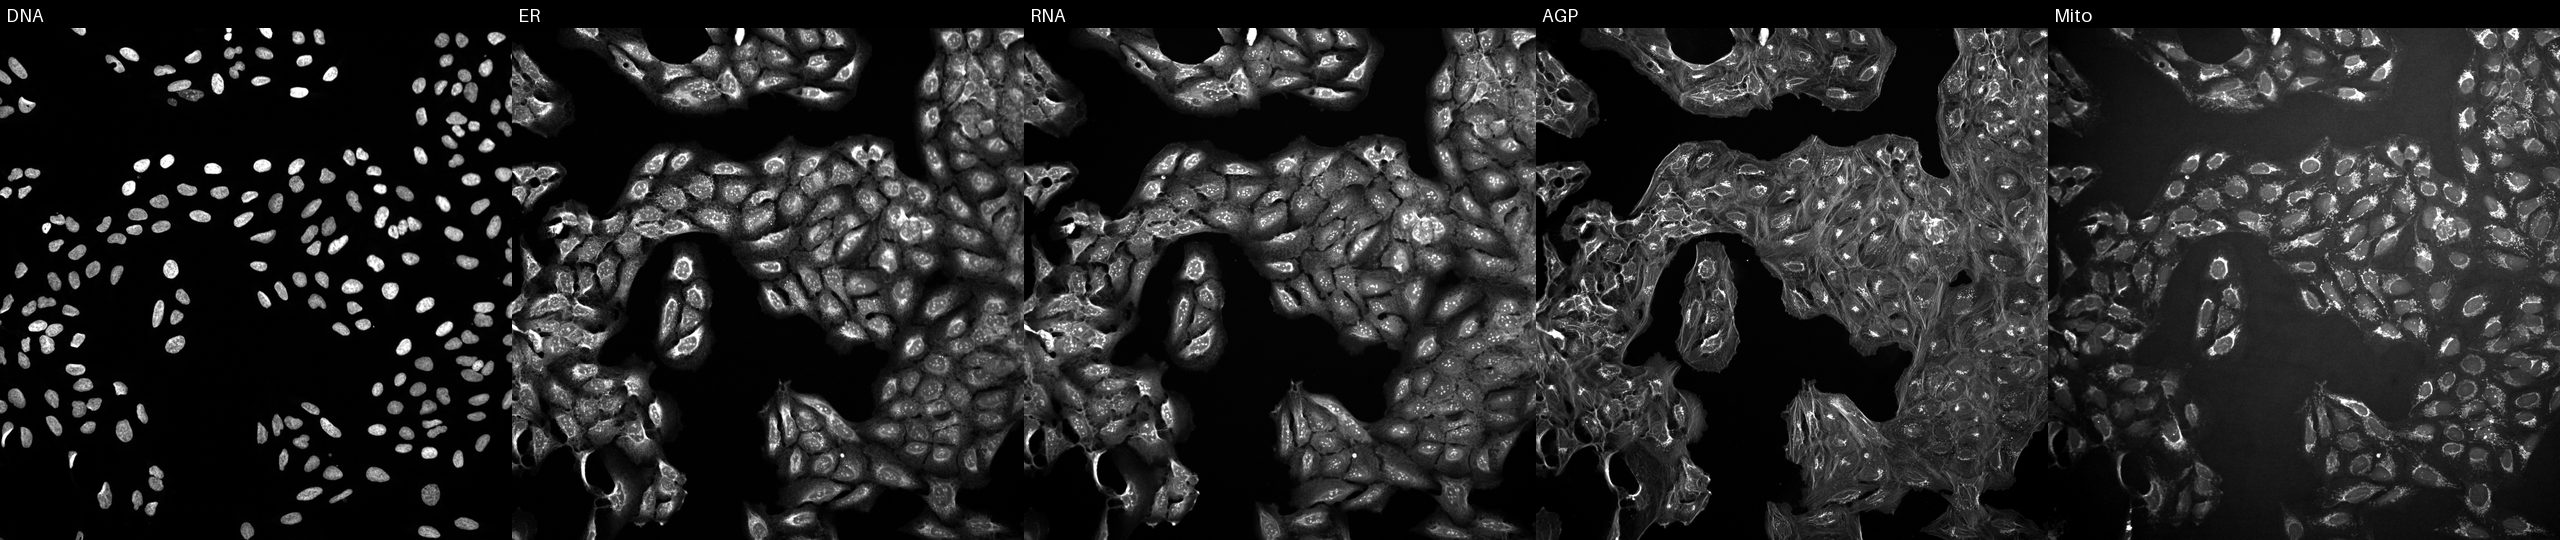
Five-channel Cell Painting image of U2OS cells treated with DMSO vehicle only (negative control). From left to right: Hoechst 33342, concanavalin A, SYTO 14, phalloidin and WGA, MitoTracker.